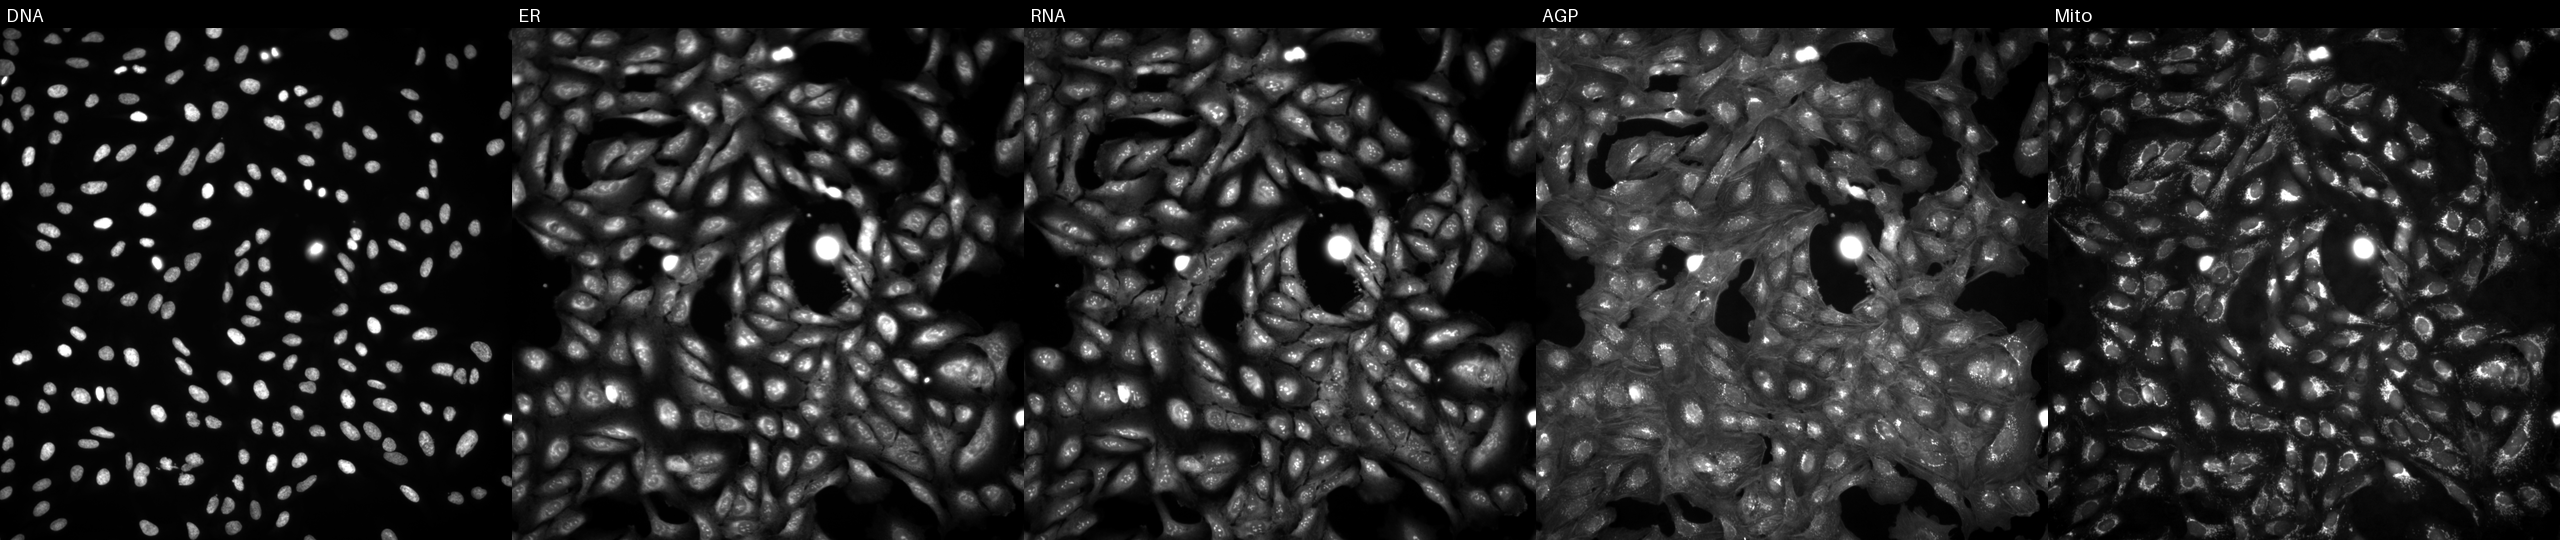
Five-channel Cell Painting image of U2OS cells untreated (empty-well control) (JUMP id JCP2022_999999). Channels (left→right): DNA (nuclei); ER (endoplasmic reticulum); RNA (nucleoli and cytoplasmic RNA); AGP (actin cytoskeleton, Golgi, and plasma membrane); Mito (mitochondria).